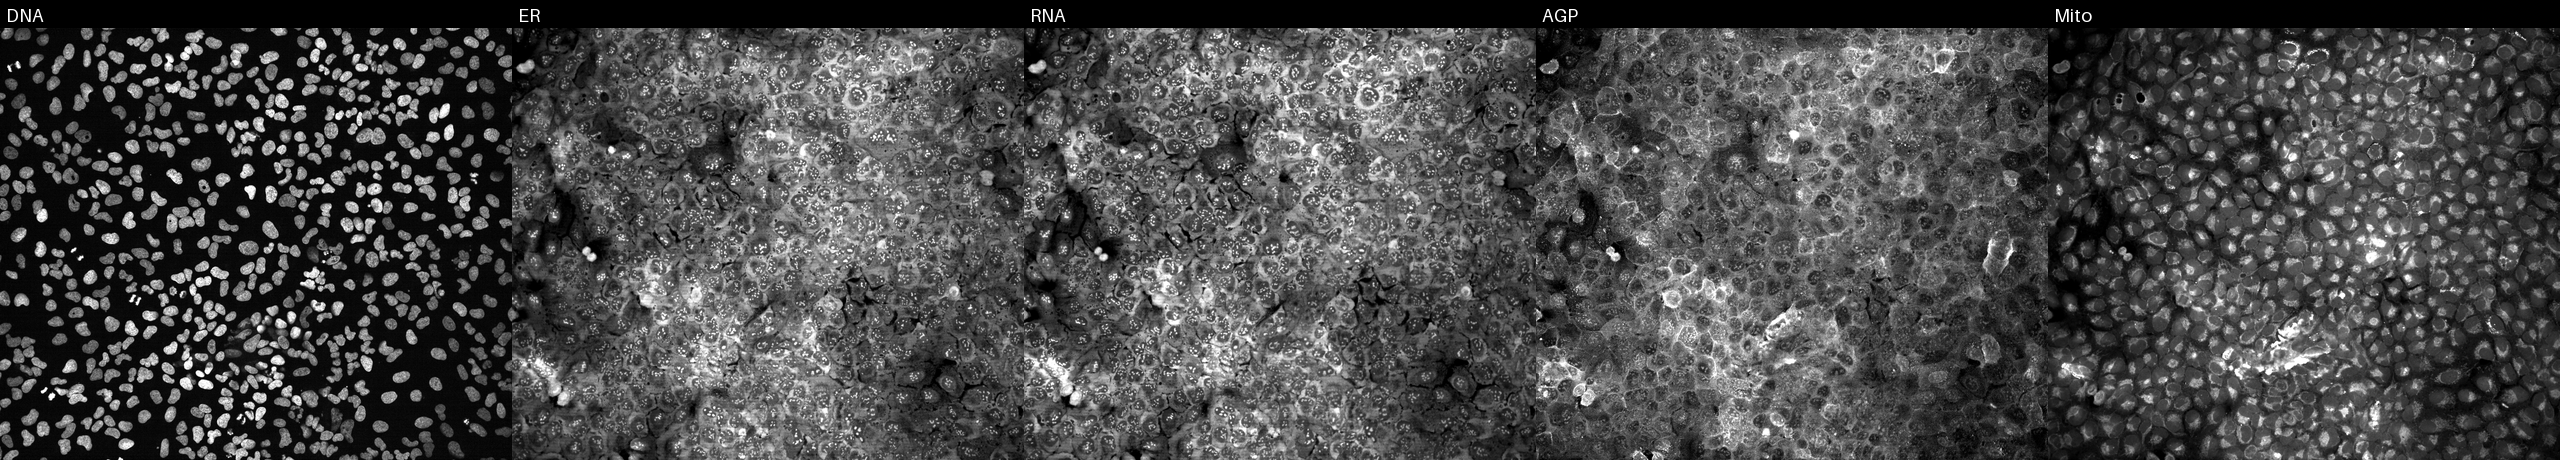
Channels (left→right): DNA (nuclei); ER (endoplasmic reticulum); RNA (nucleoli and cytoplasmic RNA); AGP (actin cytoskeleton, Golgi, and plasma membrane); Mito (mitochondria). U2OS osteosarcoma cells CRISPR-edited to disrupt MYDGF. Cell Painting assay, JUMP-CP dataset. Source 13, plate CP-CC9-R5-01, well L15.